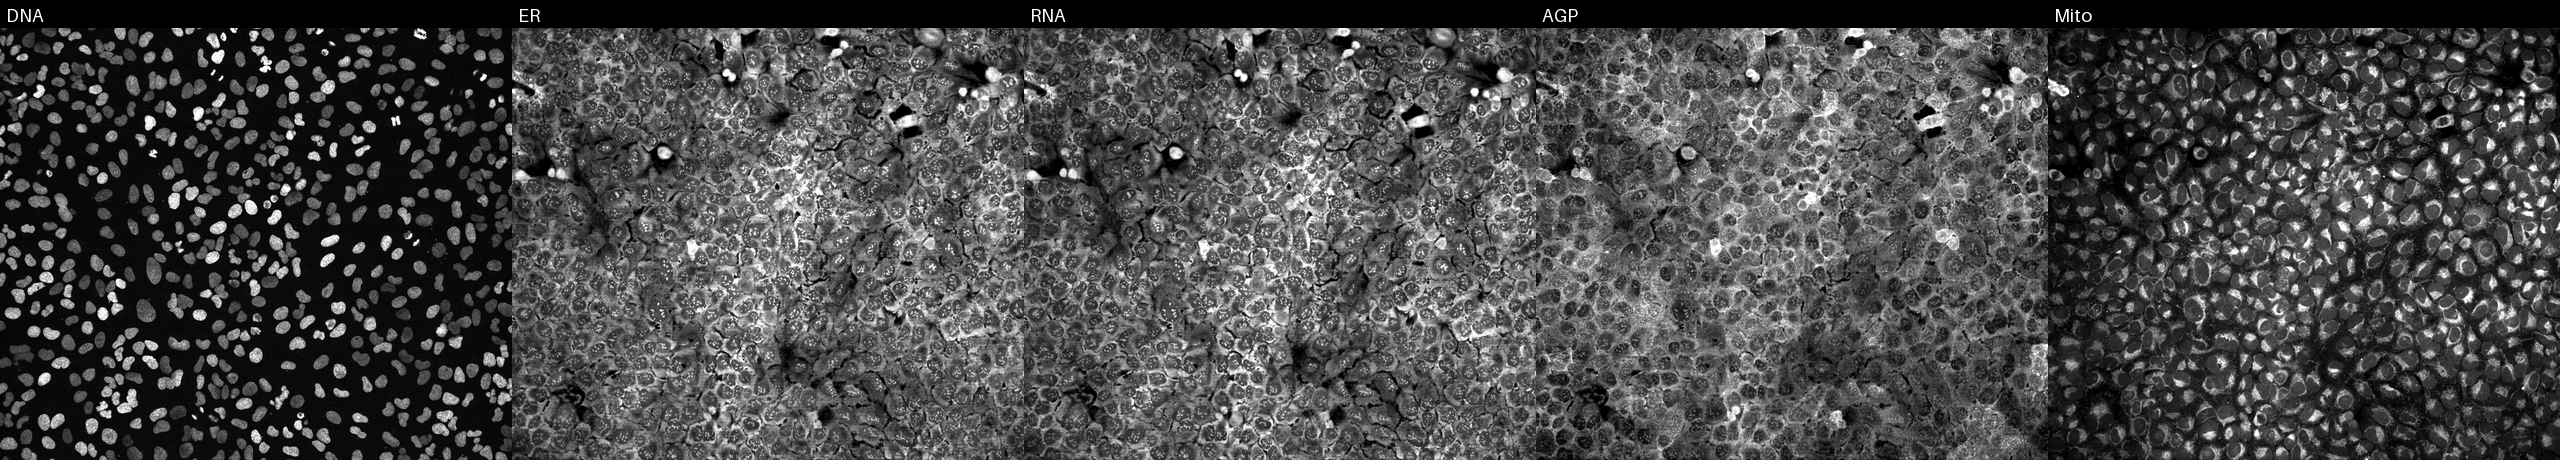
From left to right: DNA, ER, RNA, AGP, and Mito. U2OS osteosarcoma cells following CRISPR knockout of SEPT9. Cell Painting assay, JUMP-CP dataset.